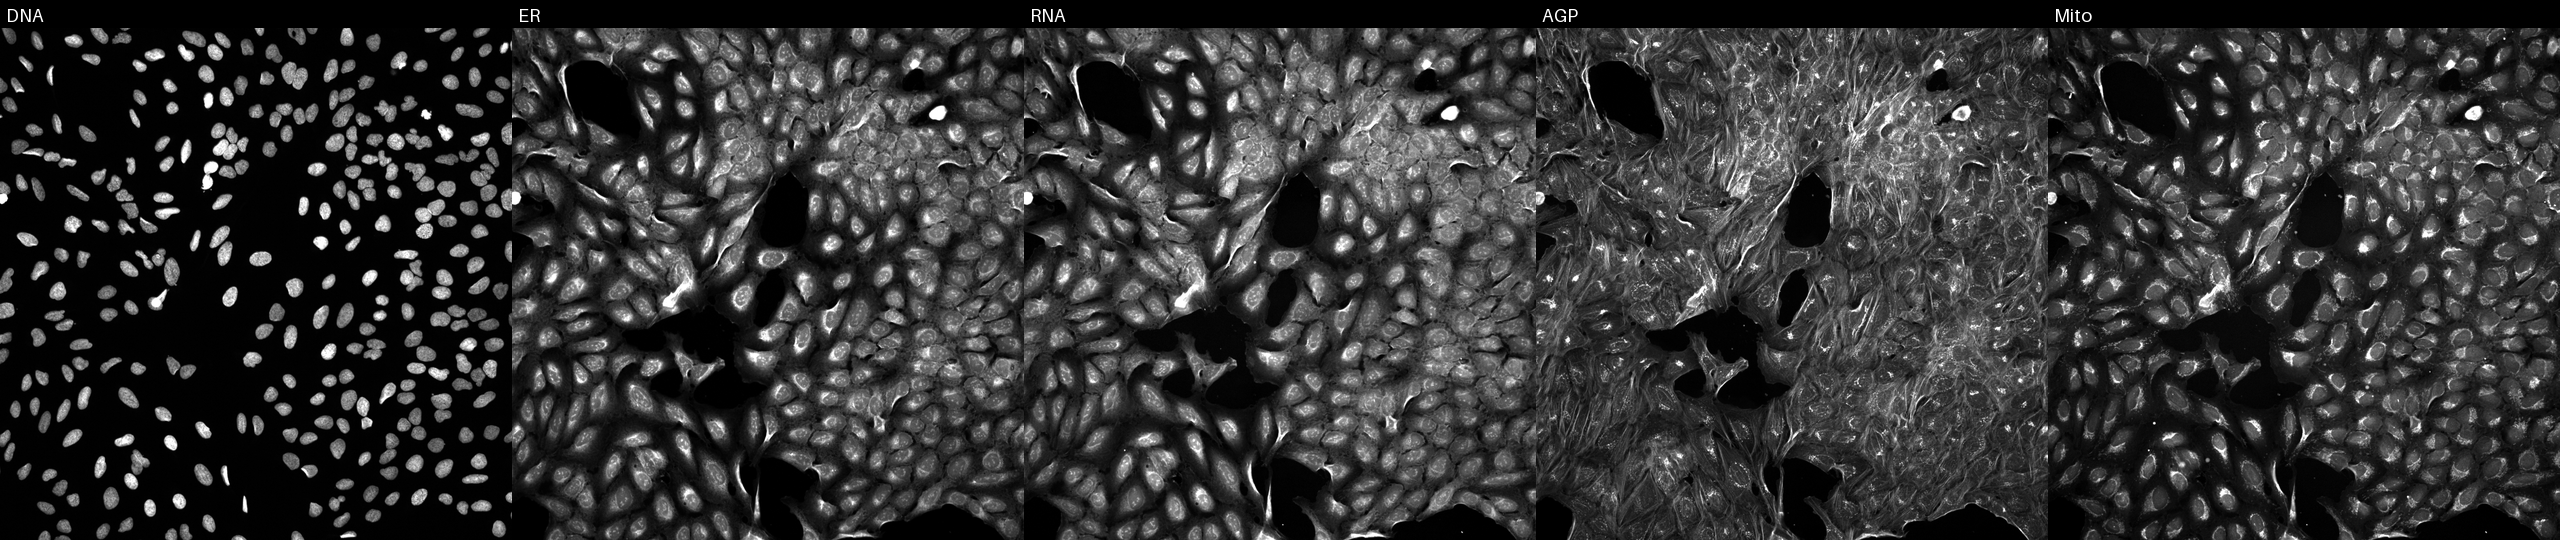
JUMP Cell Painting — TARGET2 plate. U2OS cells treated with a small-molecule compound [SMILES: C=c1[nH]c(=Cc2c(O)[nH]c3ccccc23)c(C)c1CCC(=O)O]. Channels (left→right): DNA (nuclei); ER (endoplasmic reticulum); RNA (nucleoli and cytoplasmic RNA); AGP (actin cytoskeleton, Golgi, and plasma membrane); Mito (mitochondria).